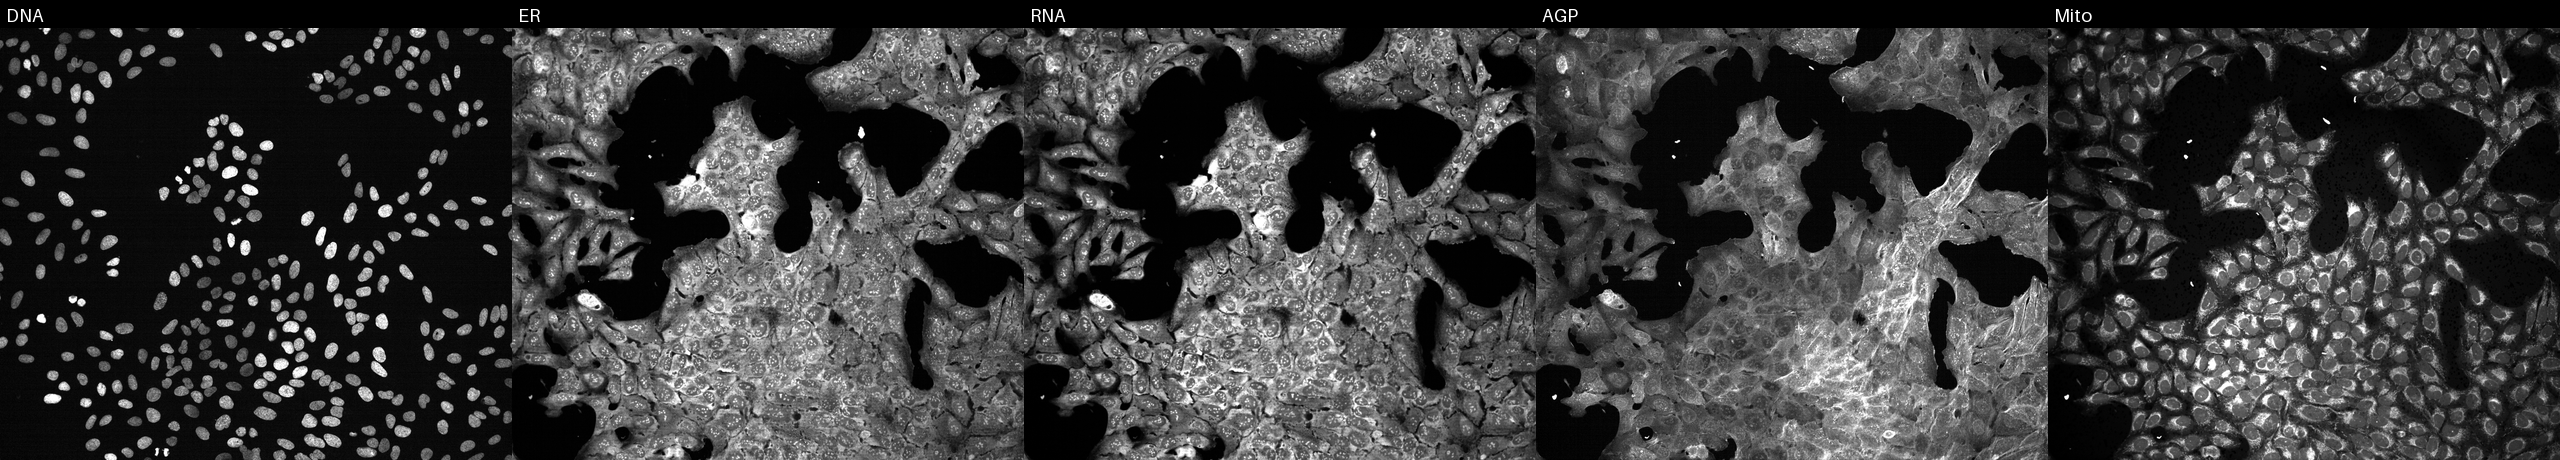
U2OS cells, Cell Painting assay, treated with dexamethasone (positive-control compound) (JUMP id JCP2022_025848). The five panels, left to right, show DNA, ER, RNA, AGP, and Mito. Each panel is percentile-stretched 16-bit fluorescence.